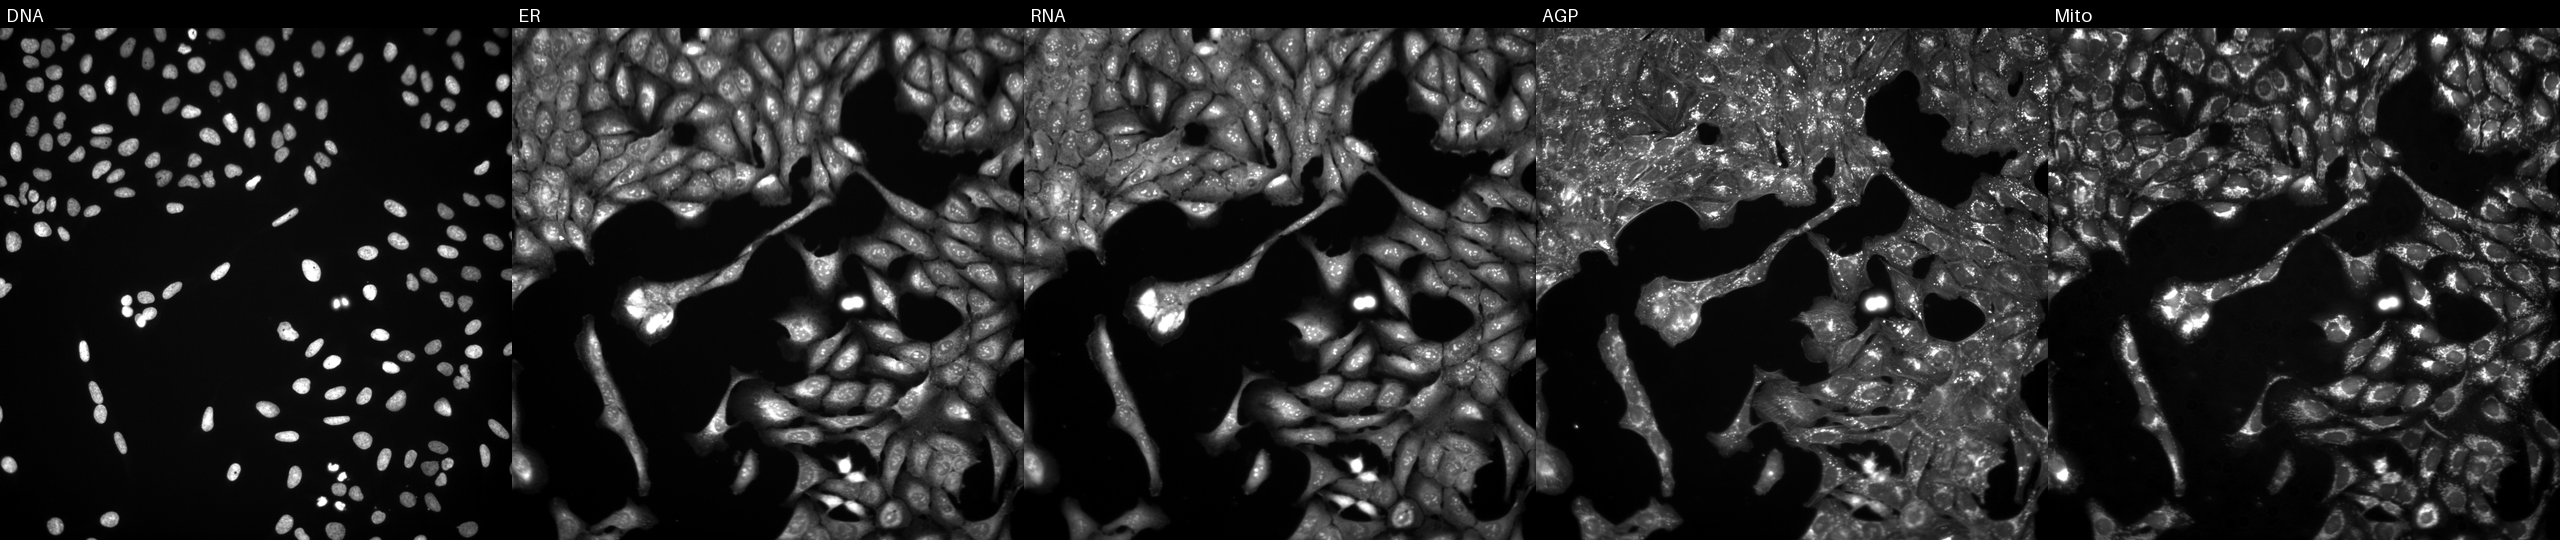
JUMP Cell Painting — TARGET2 plate. U2OS cells perturbed with a small-molecule compound (InChIKey CYYNMPPFEJPBJD-UHFFFAOYSA-N) (JUMP id JCP2022_014367). From left to right: Hoechst 33342, concanavalin A, SYTO 14, phalloidin and WGA, MitoTracker. Source 3, plate JCPQC052, well A09.